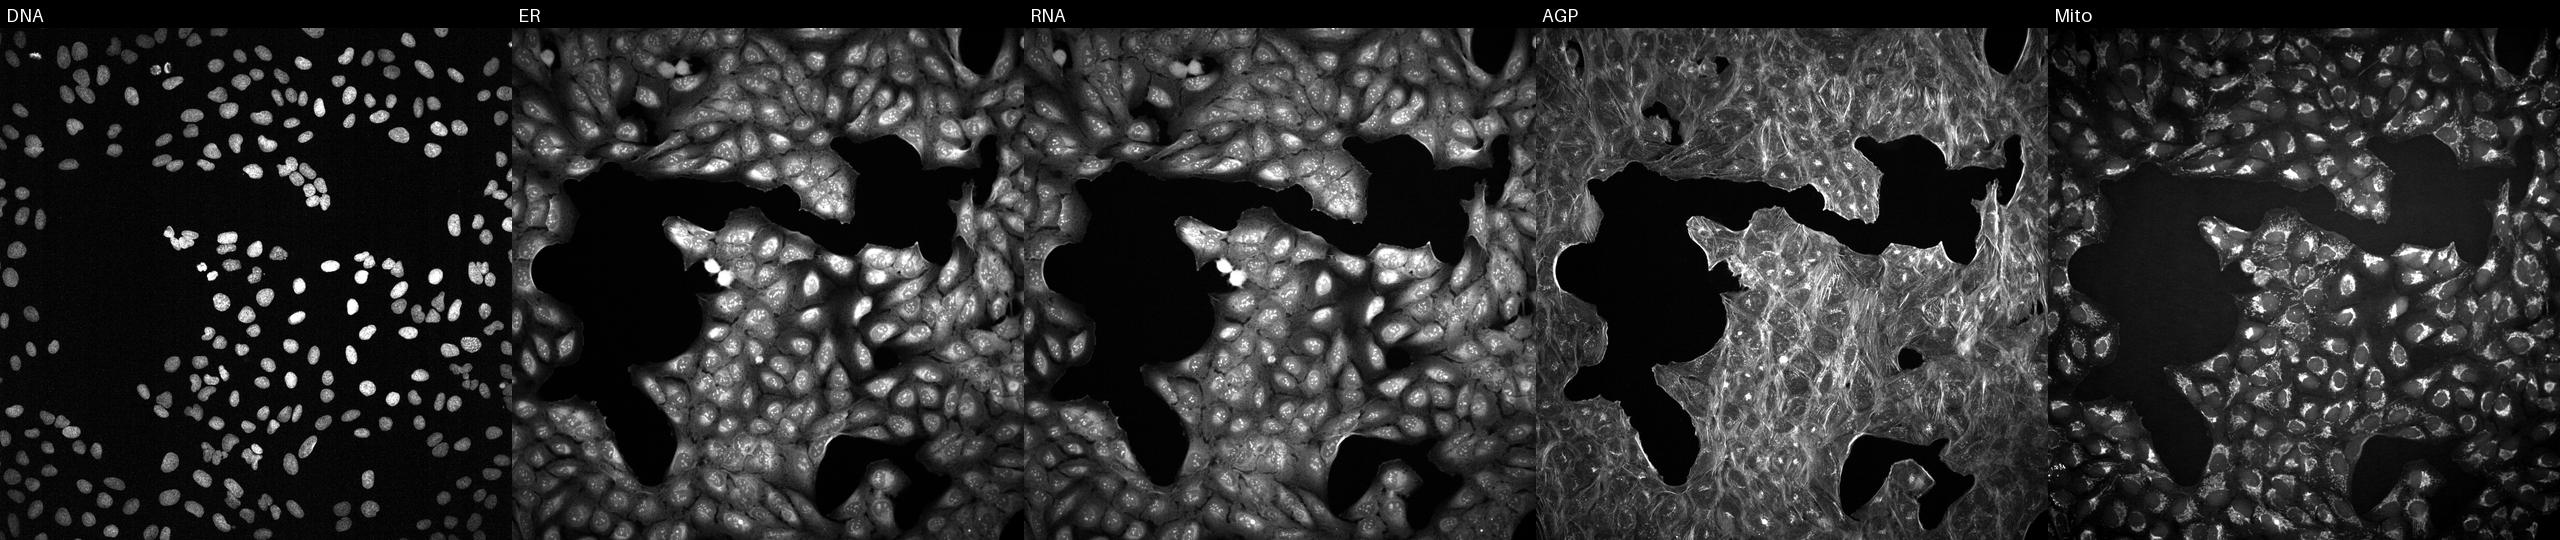
High-content fluorescence microscopy (Cell Painting). Cell line: U2OS. Perturbation: perturbed with a small-molecule compound (InChIKey NMKJFZCBCIUYHI-UHFFFAOYSA-N). The five panels, left to right, show DNA (nuclei); ER (endoplasmic reticulum); RNA (nucleoli and cytoplasmic RNA); AGP (actin cytoskeleton, Golgi, and plasma membrane); Mito (mitochondria).